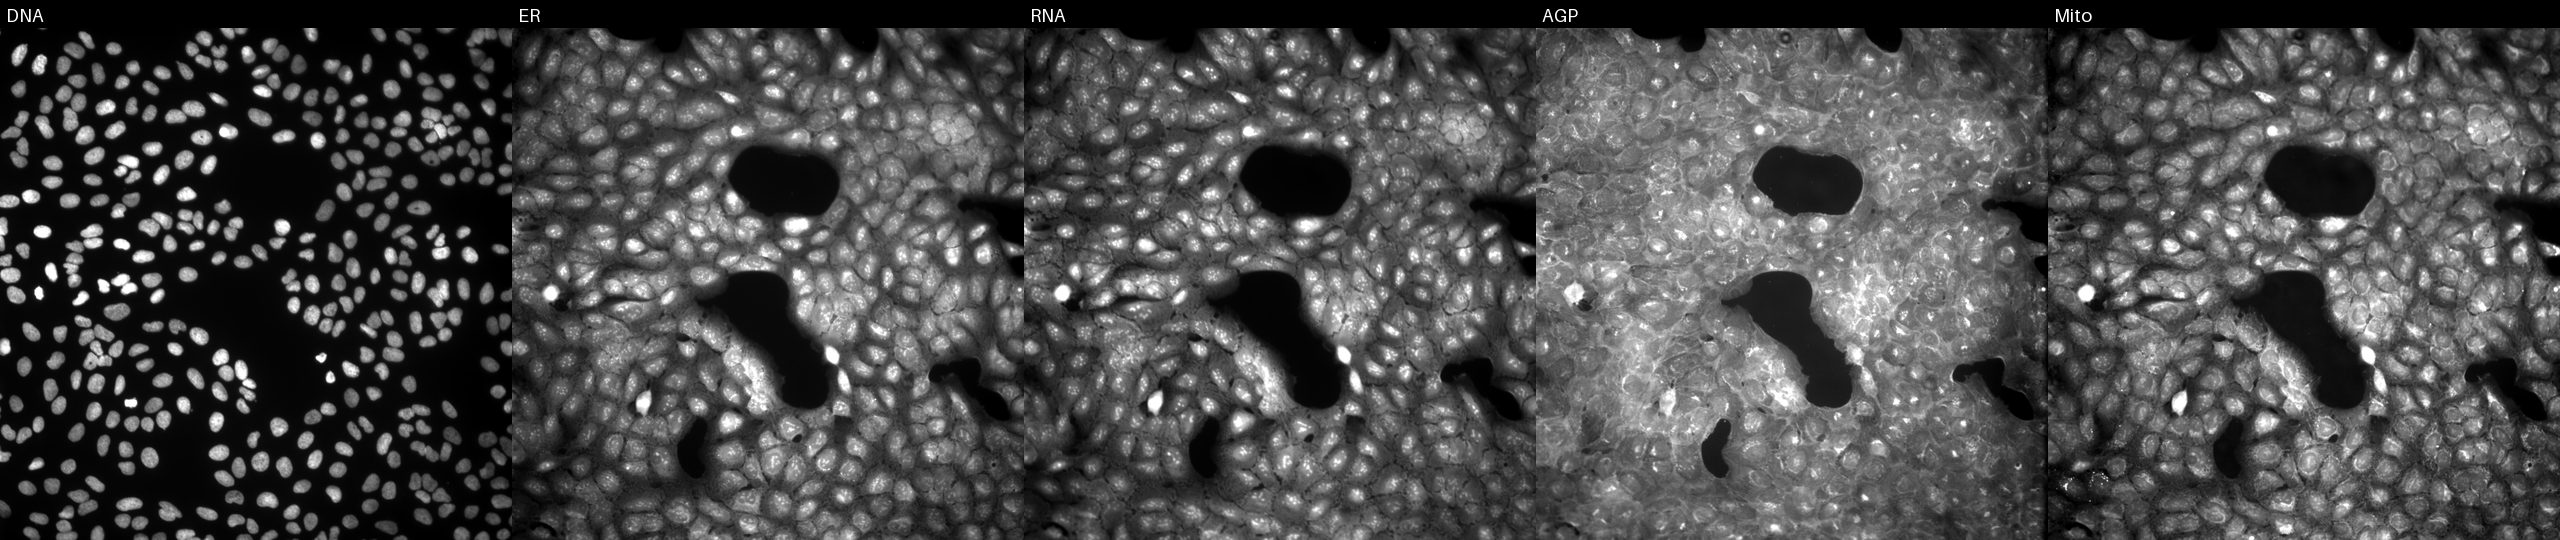
From left to right: DNA (nuclei); ER (endoplasmic reticulum); RNA (nucleoli and cytoplasmic RNA); AGP (actin cytoskeleton, Golgi, and plasma membrane); Mito (mitochondria). U2OS osteosarcoma cells treated with a small-molecule compound (InChIKey SDWPXJUXCLOURP-UHFFFAOYSA-N) (JUMP id JCP2022_082554). Cell Painting assay, JUMP-CP dataset. Source 9, plate GR00003381, well Y16.